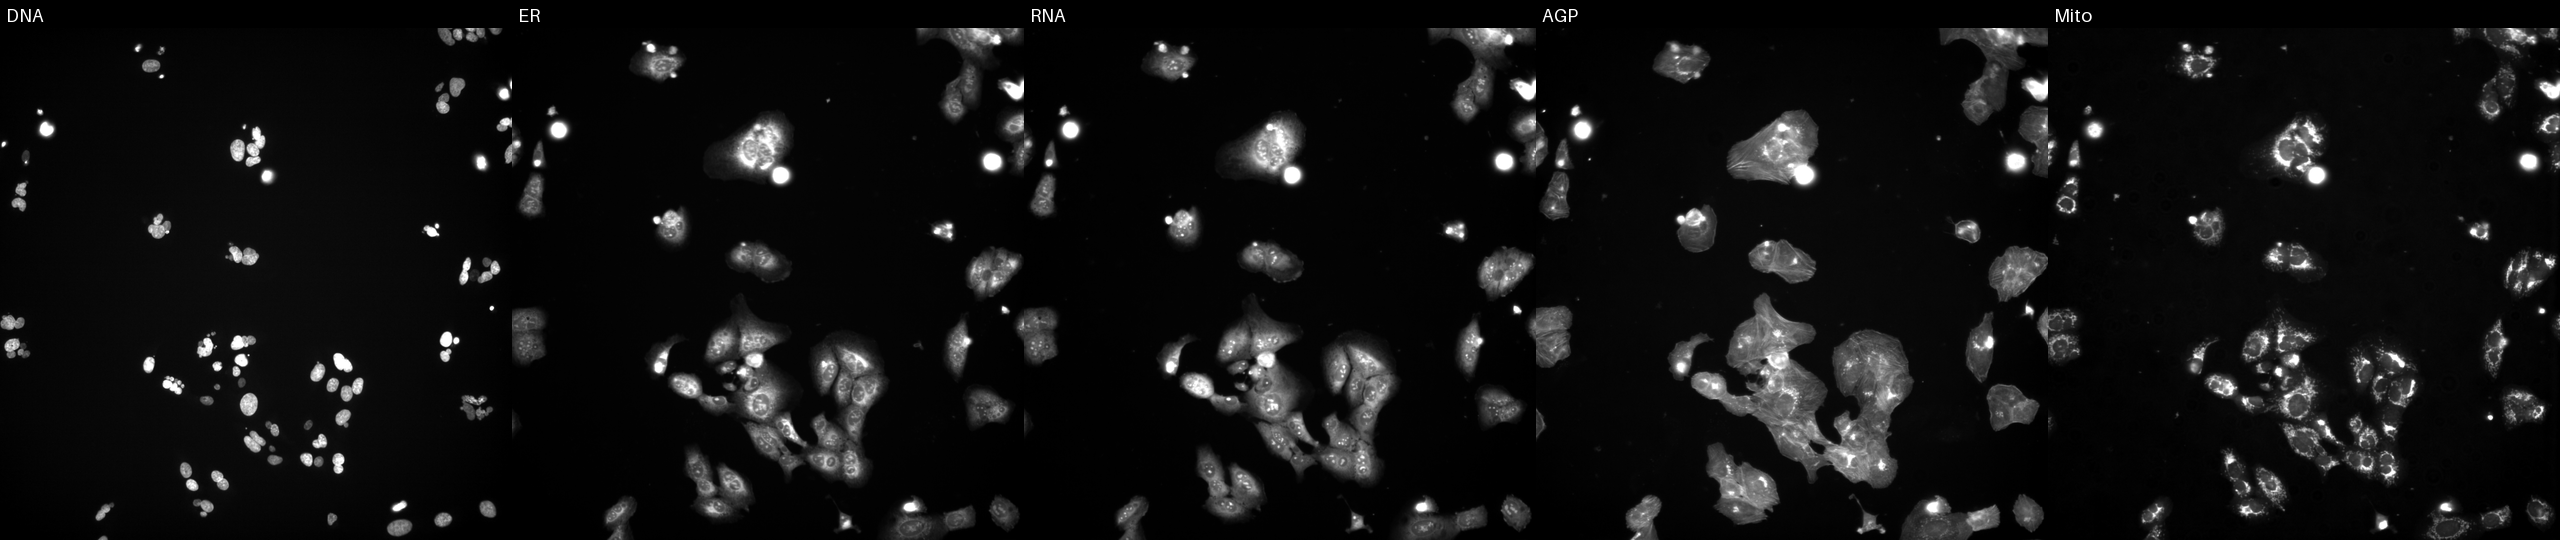
High-content fluorescence microscopy (Cell Painting). Cell line: U2OS. Perturbation: treated with a small-molecule compound (InChIKey RNQKPQAFZMVUOI-UHFFFAOYSA-N). Panels show, left to right, DNA (nuclei); ER (endoplasmic reticulum); RNA (nucleoli and cytoplasmic RNA); AGP (actin cytoskeleton, Golgi, and plasma membrane); Mito (mitochondria).